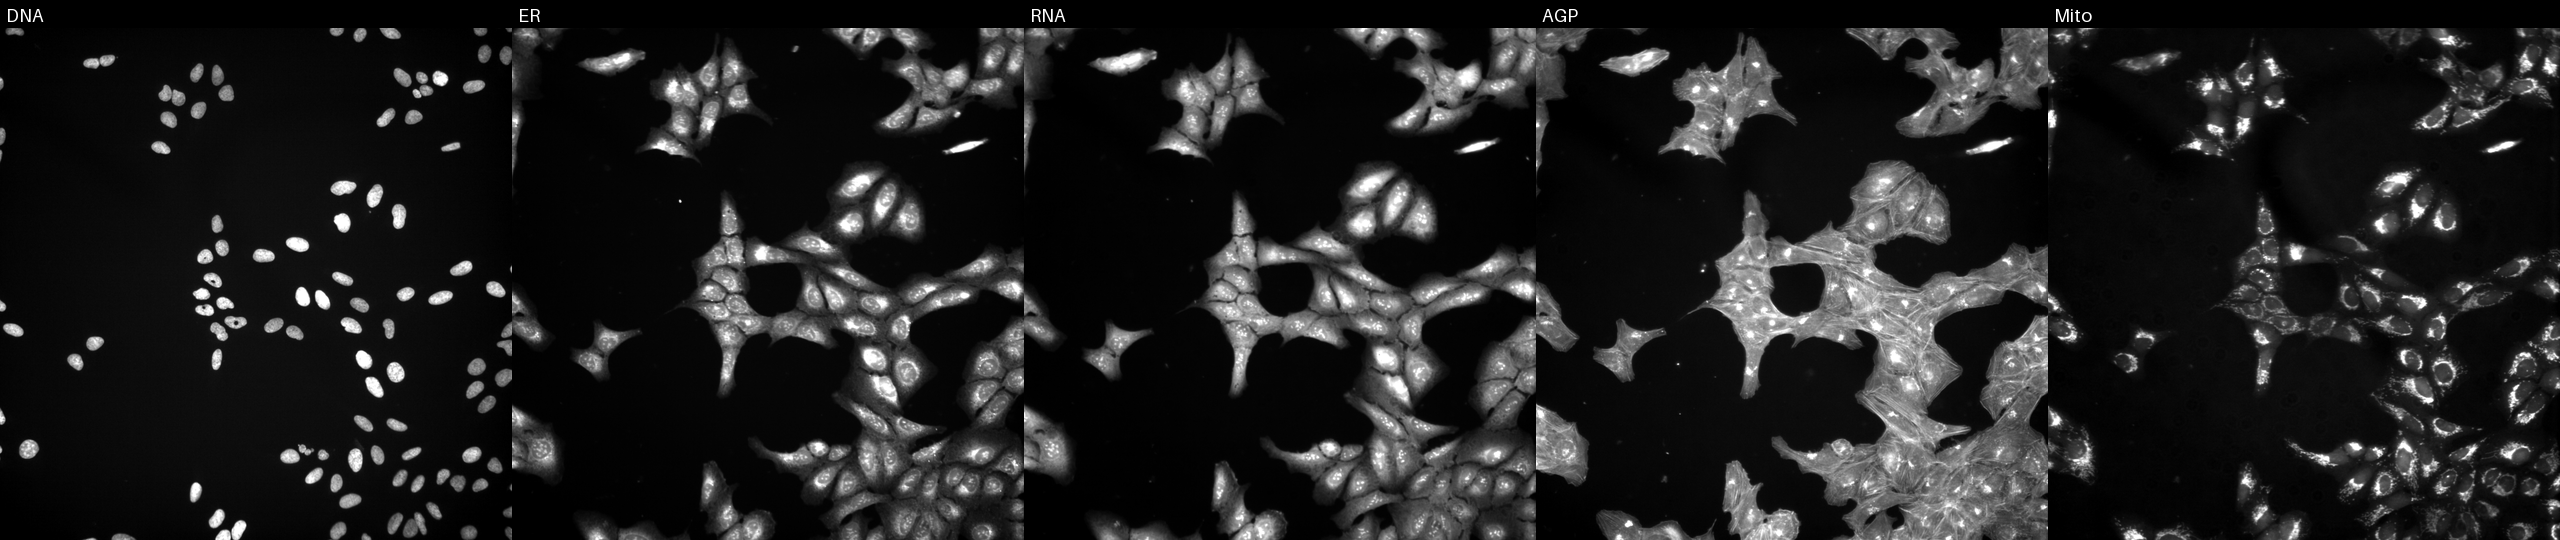
High-content fluorescence microscopy (Cell Painting). Cell line: U2OS. Perturbation: treated with DMSO vehicle only (negative control). Panels show, left to right, Hoechst 33342, concanavalin A, SYTO 14, phalloidin and WGA, MitoTracker. Source 3, plate JCPQC053, well F14.